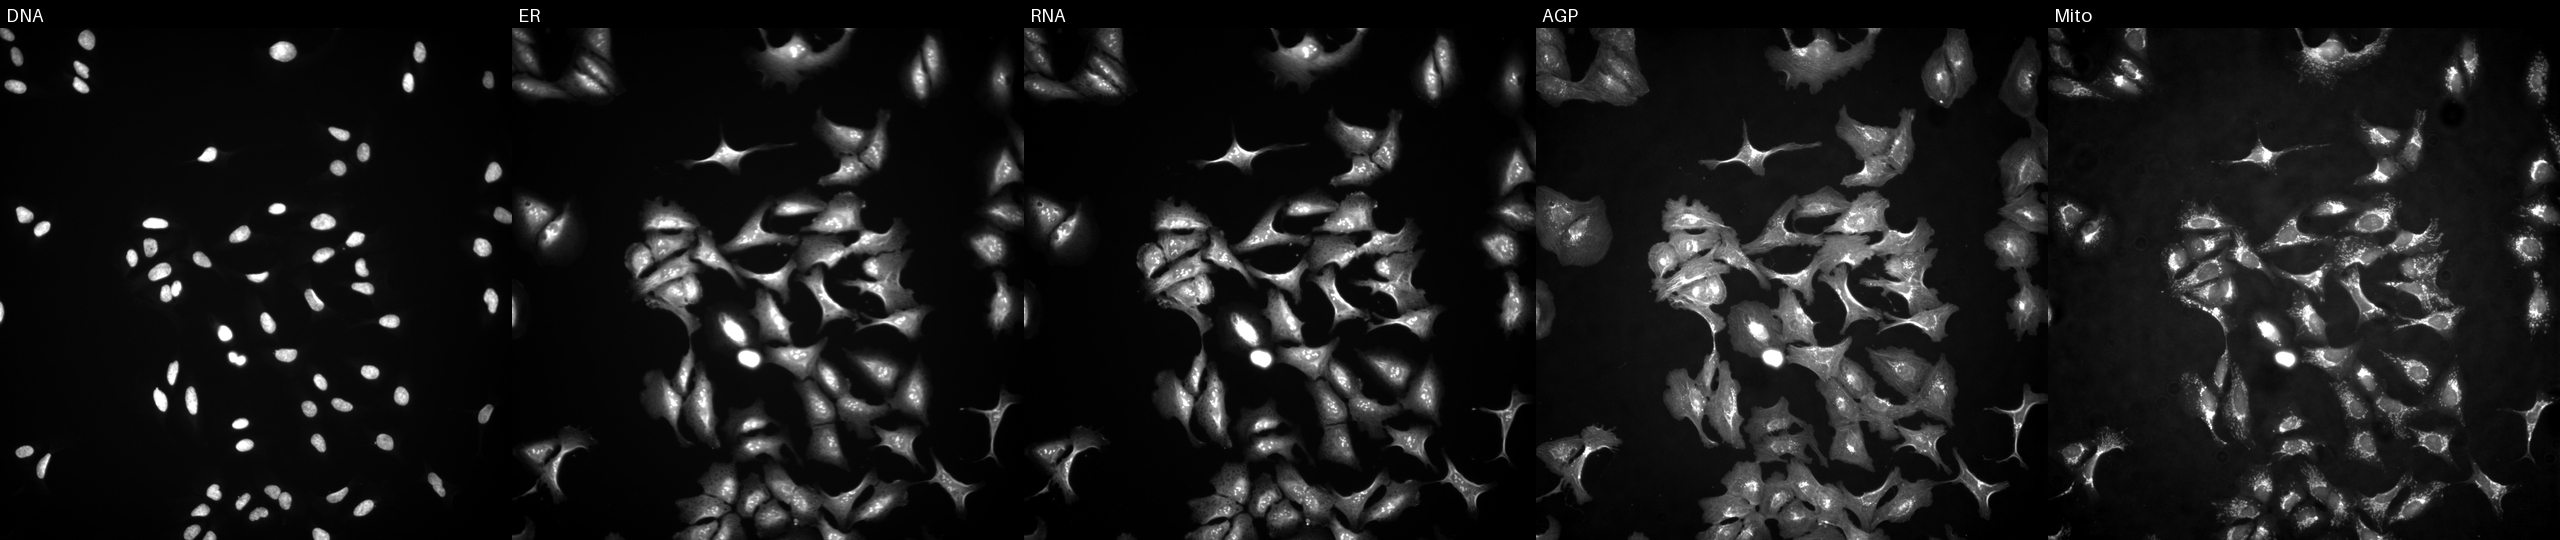
U2OS cells, Cell Painting assay, transduced with an ORF construct for NPRL2 (JUMP id JCP2022_907159). From left to right: DNA (nuclei); ER (endoplasmic reticulum); RNA (nucleoli and cytoplasmic RNA); AGP (actin cytoskeleton, Golgi, and plasma membrane); Mito (mitochondria). Each panel is percentile-stretched 16-bit fluorescence. Source 4, plate BR00117035, well I07.